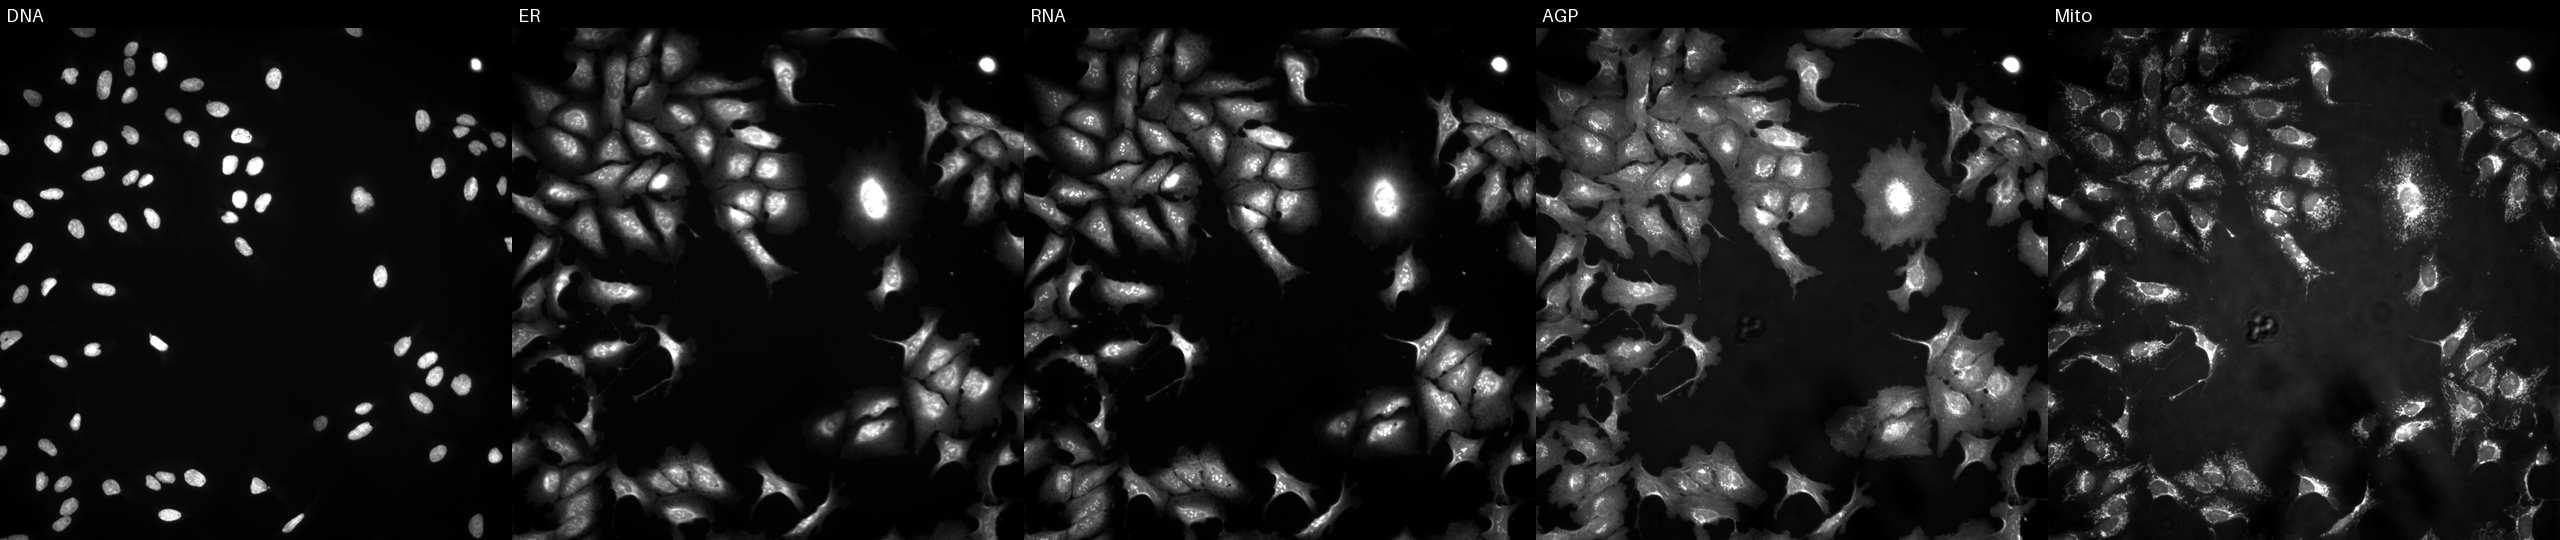
U2OS cells, Cell Painting assay, with BBS10 overexpressed (ORF) (JUMP id JCP2022_911755). From left to right: DNA, ER, RNA, AGP, and Mito. Each panel is percentile-stretched 16-bit fluorescence.